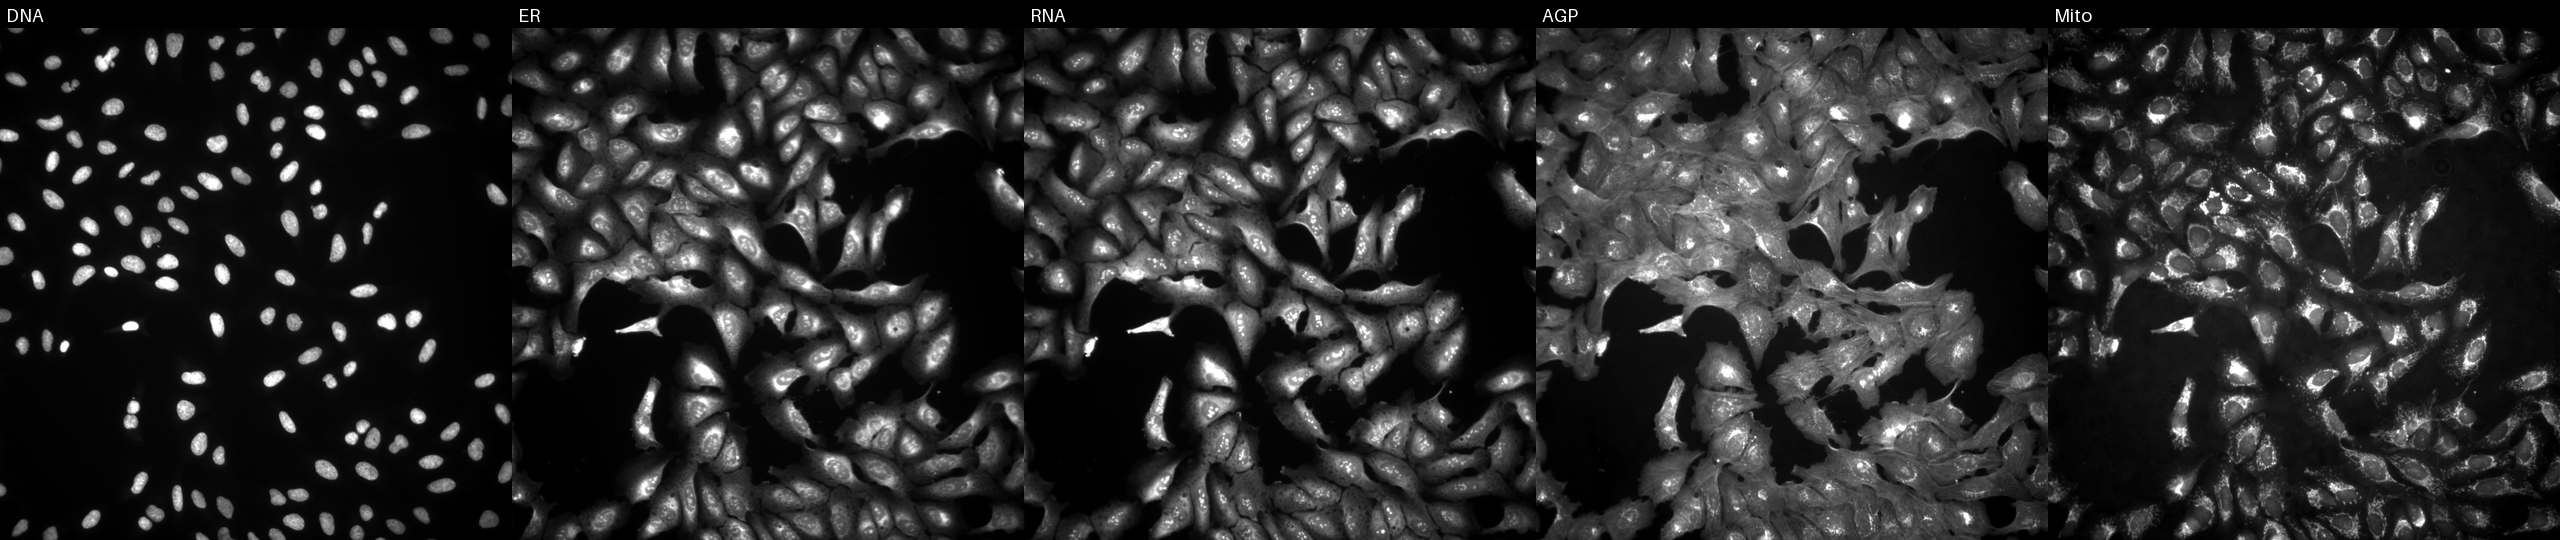
JUMP Cell Painting — ORF plate. U2OS cells transduced with an ORF construct for PPP1R1B (JUMP id JCP2022_904063). From left to right: DNA (nuclei); ER (endoplasmic reticulum); RNA (nucleoli and cytoplasmic RNA); AGP (actin cytoskeleton, Golgi, and plasma membrane); Mito (mitochondria). Source 4, plate BR00123509, well D22.